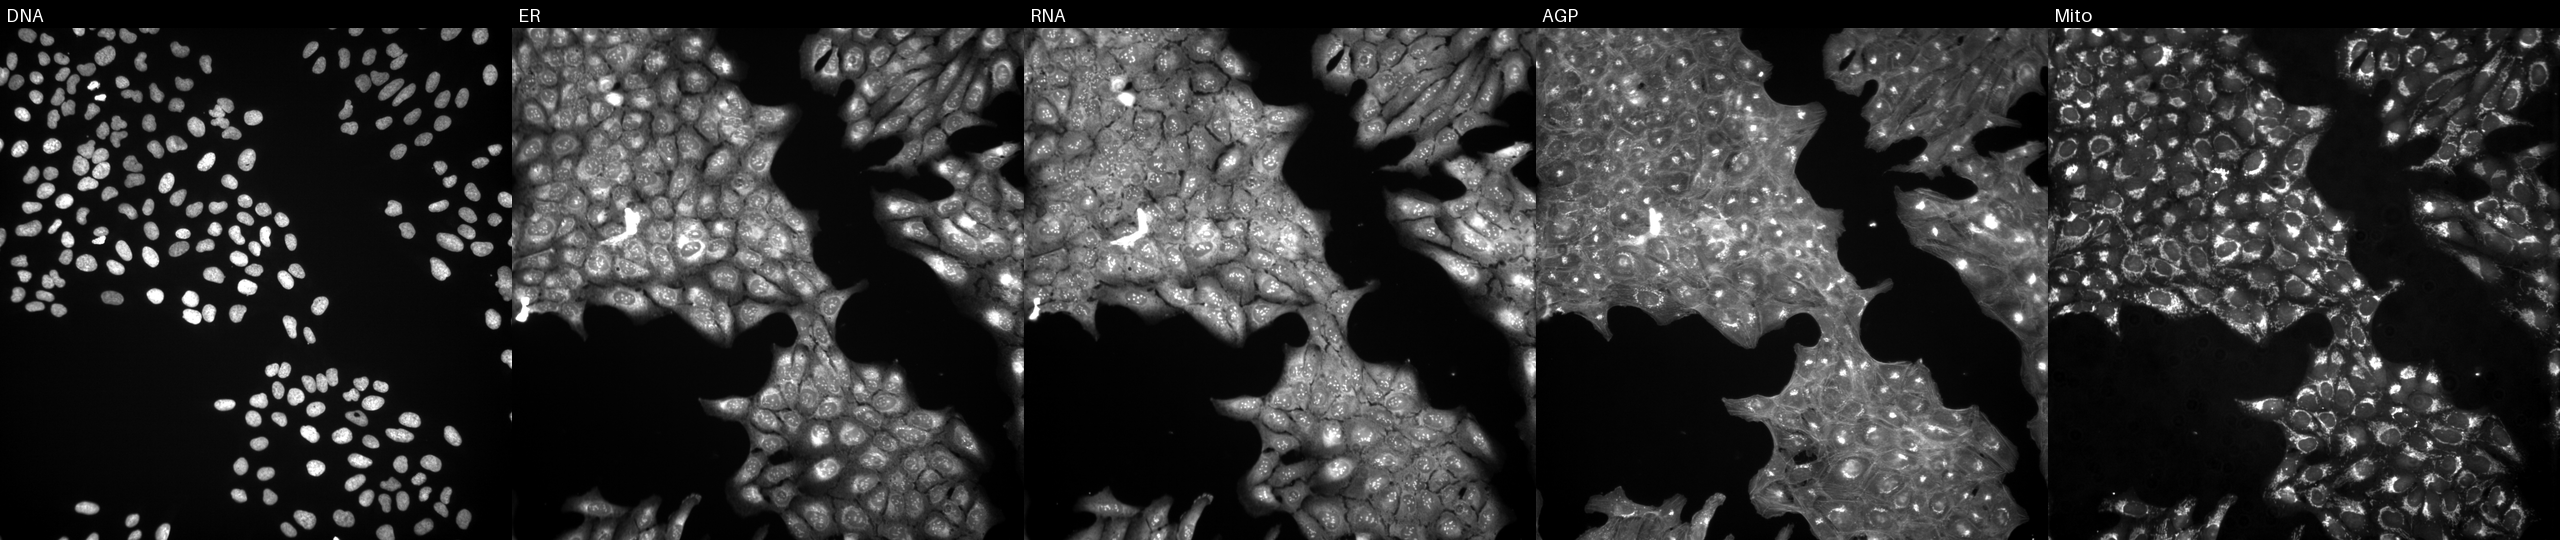
High-content fluorescence microscopy (Cell Painting). Cell line: U2OS. Perturbation: perturbed with a small-molecule compound (InChIKey HFNKQEVNSGCOJV-UHFFFAOYSA-N). Channels (left→right): Hoechst 33342, concanavalin A, SYTO 14, phalloidin and WGA, MitoTracker.